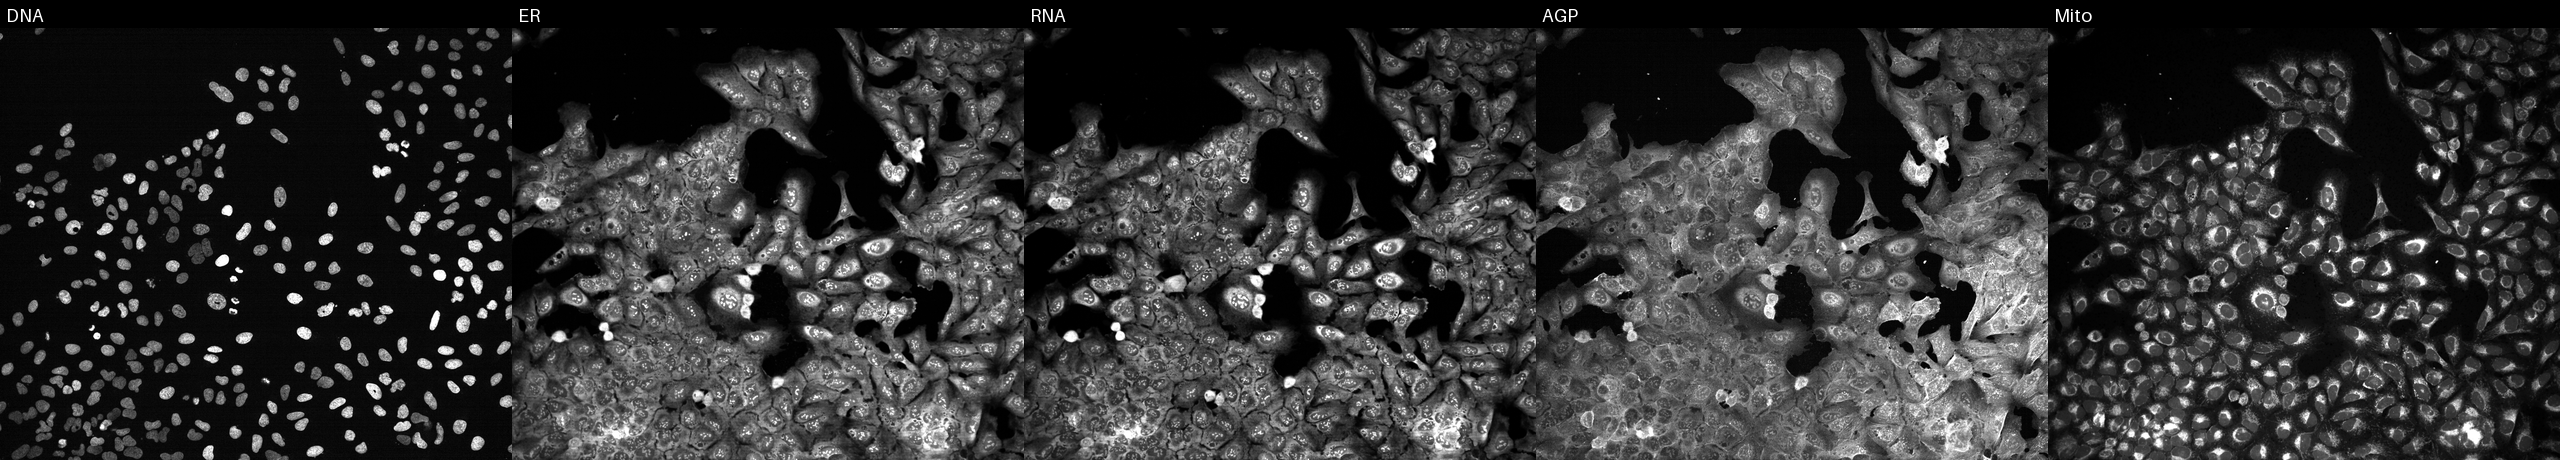
High-content fluorescence microscopy (Cell Painting). Cell line: U2OS. Perturbation: with PAM knocked out by CRISPR. Panels show, left to right, Hoechst 33342, concanavalin A, SYTO 14, phalloidin and WGA, MitoTracker.